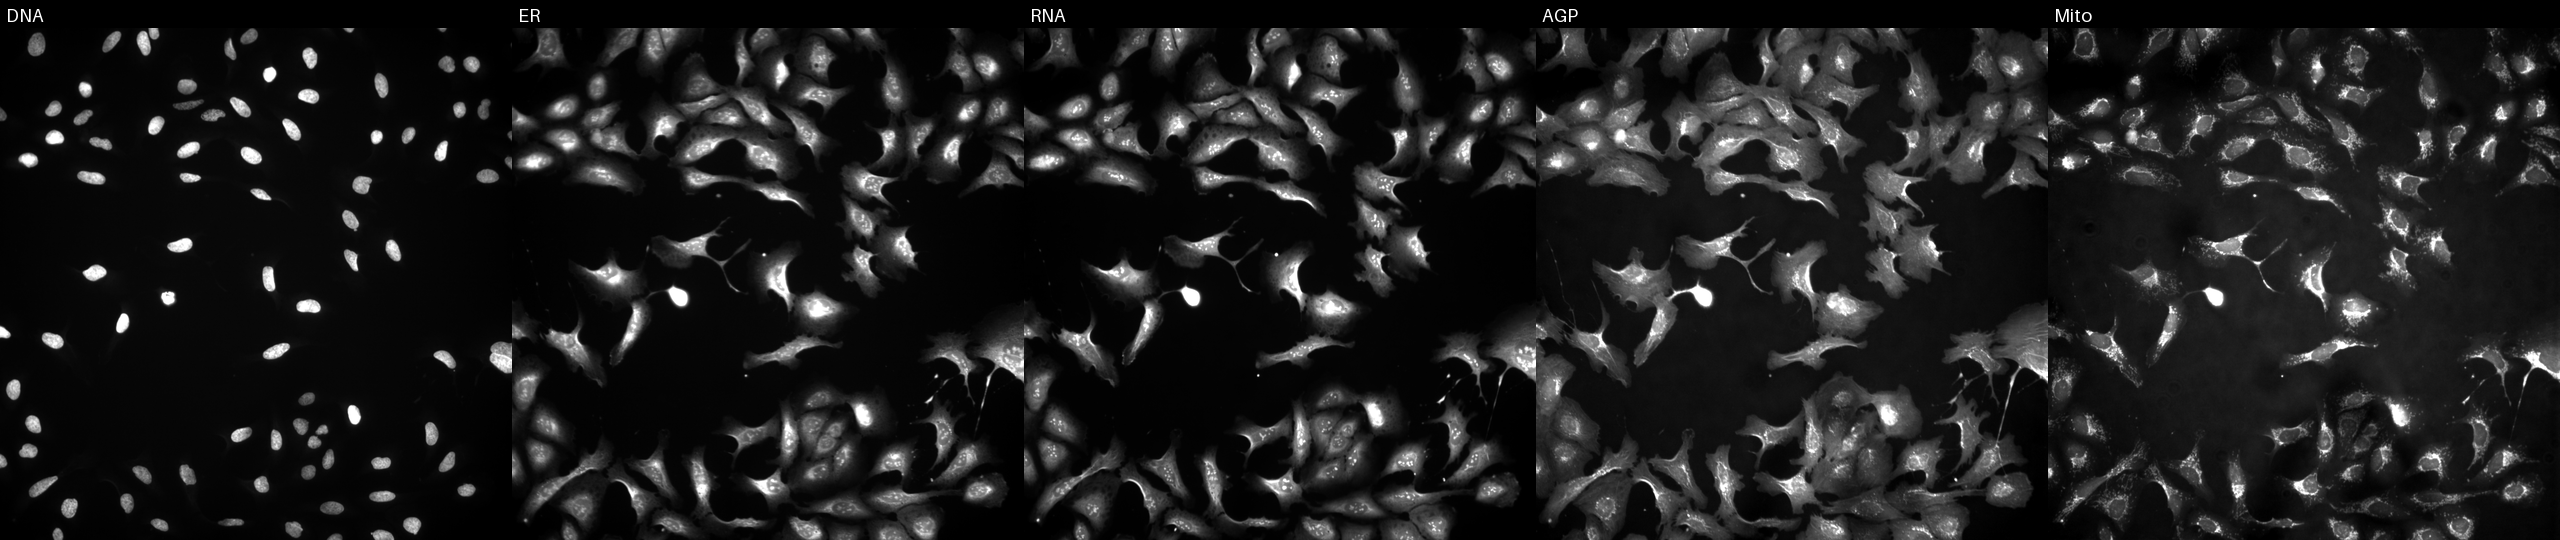
U2OS cells, Cell Painting assay, with PIN1 overexpressed (ORF) (JUMP id JCP2022_901128). From left to right: DNA, ER, RNA, AGP, and Mito. Each panel is percentile-stretched 16-bit fluorescence.